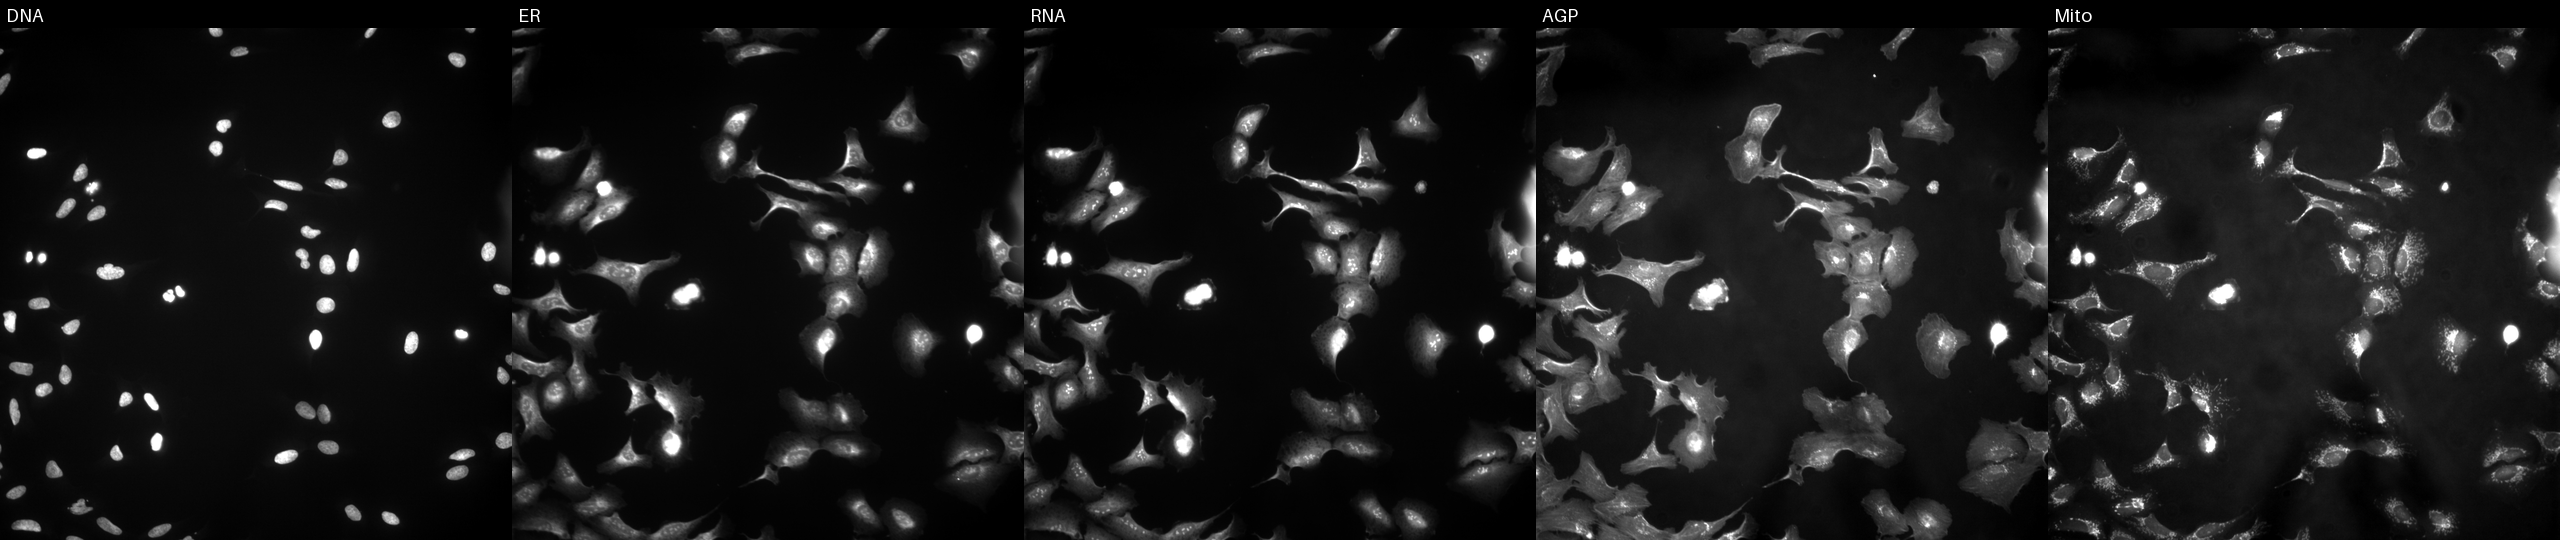
High-content fluorescence microscopy (Cell Painting). Cell line: U2OS. Perturbation: overexpressing VTN via ORF transduction (JUMP id JCP2022_906670). The five panels, left to right, show DNA (nuclei); ER (endoplasmic reticulum); RNA (nucleoli and cytoplasmic RNA); AGP (actin cytoskeleton, Golgi, and plasma membrane); Mito (mitochondria).